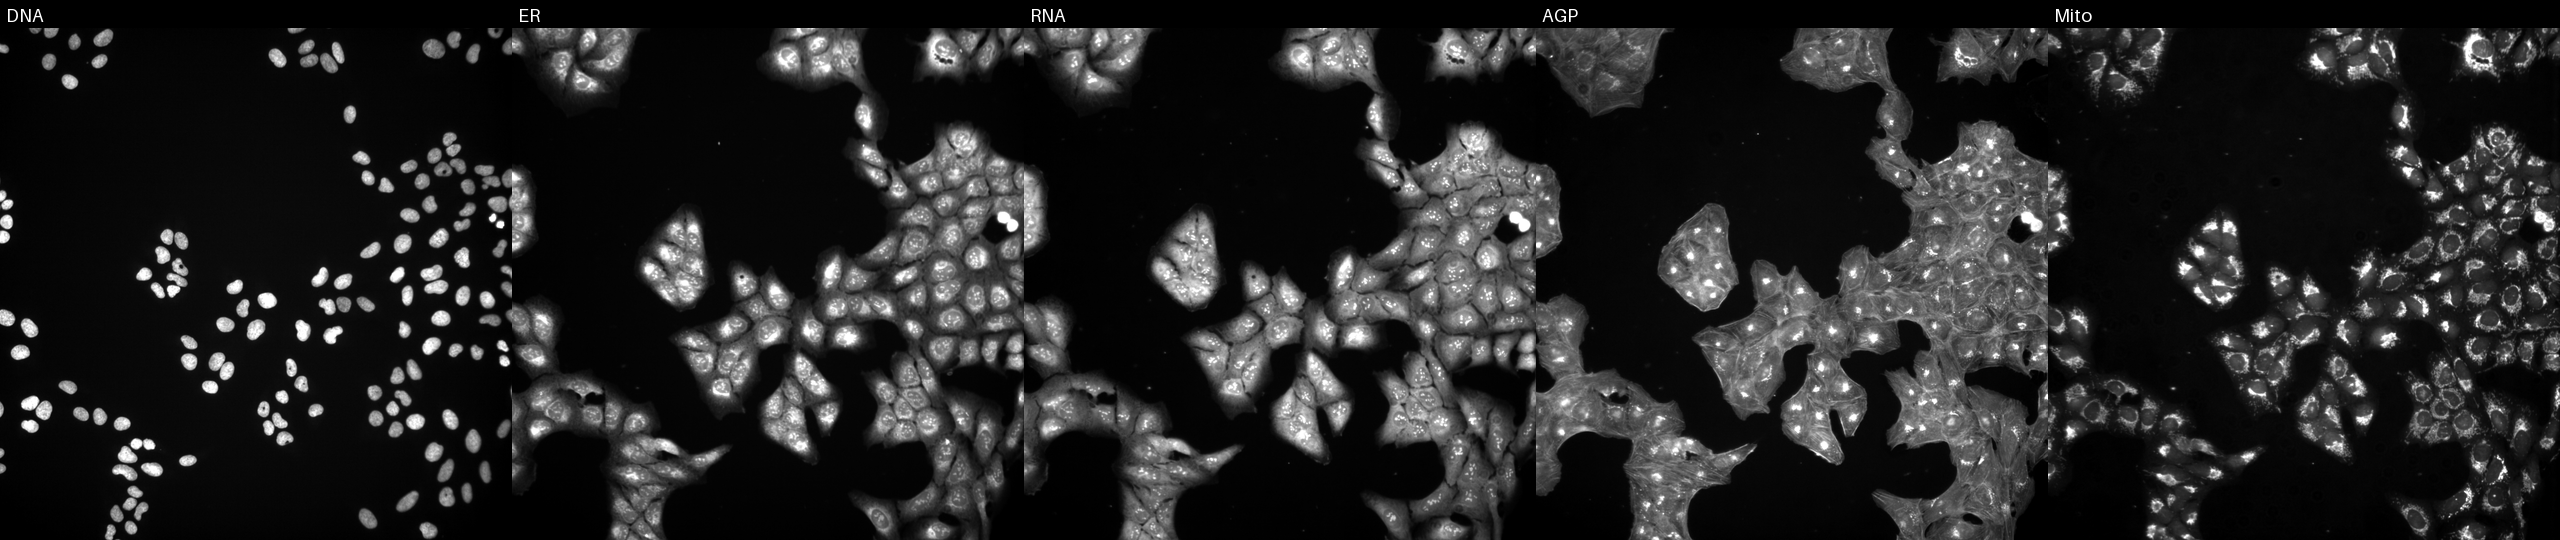
Panels show, left to right, Hoechst 33342, concanavalin A, SYTO 14, phalloidin and WGA, MitoTracker. U2OS osteosarcoma cells treated with a small-molecule compound (InChIKey STWHQBQYWHGROF-UHFFFAOYSA-N). Cell Painting assay, JUMP-CP dataset.